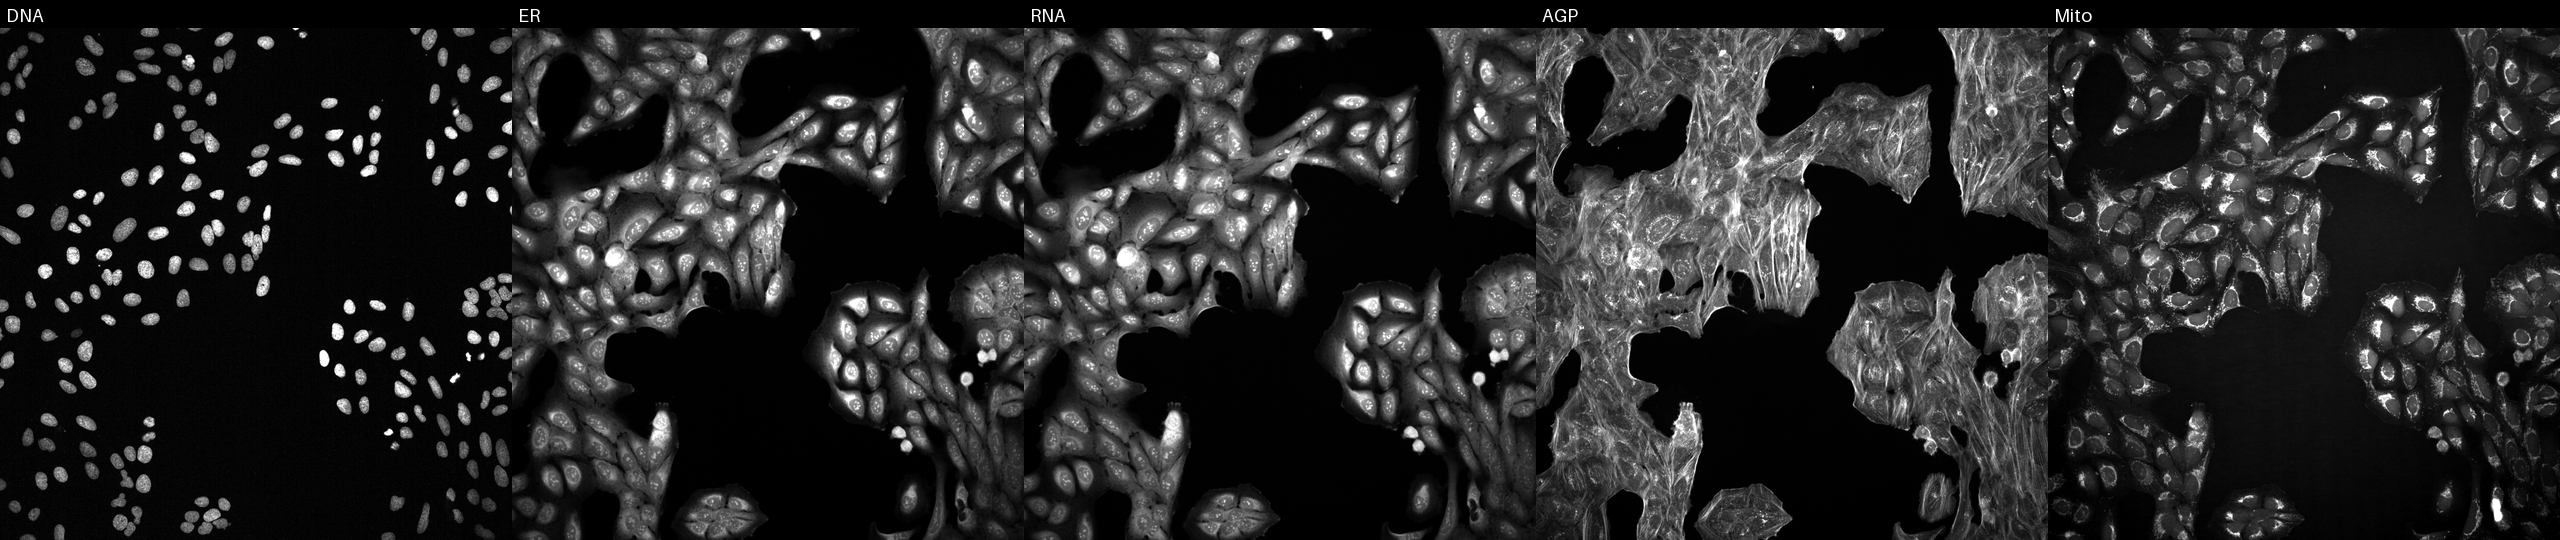
The five panels, left to right, show DNA (nuclei); ER (endoplasmic reticulum); RNA (nucleoli and cytoplasmic RNA); AGP (actin cytoskeleton, Golgi, and plasma membrane); Mito (mitochondria). U2OS osteosarcoma cells treated with a small-molecule compound (InChIKey DCWSREYCBVOMDS-UHFFFAOYSA-N). Cell Painting assay, JUMP-CP dataset.